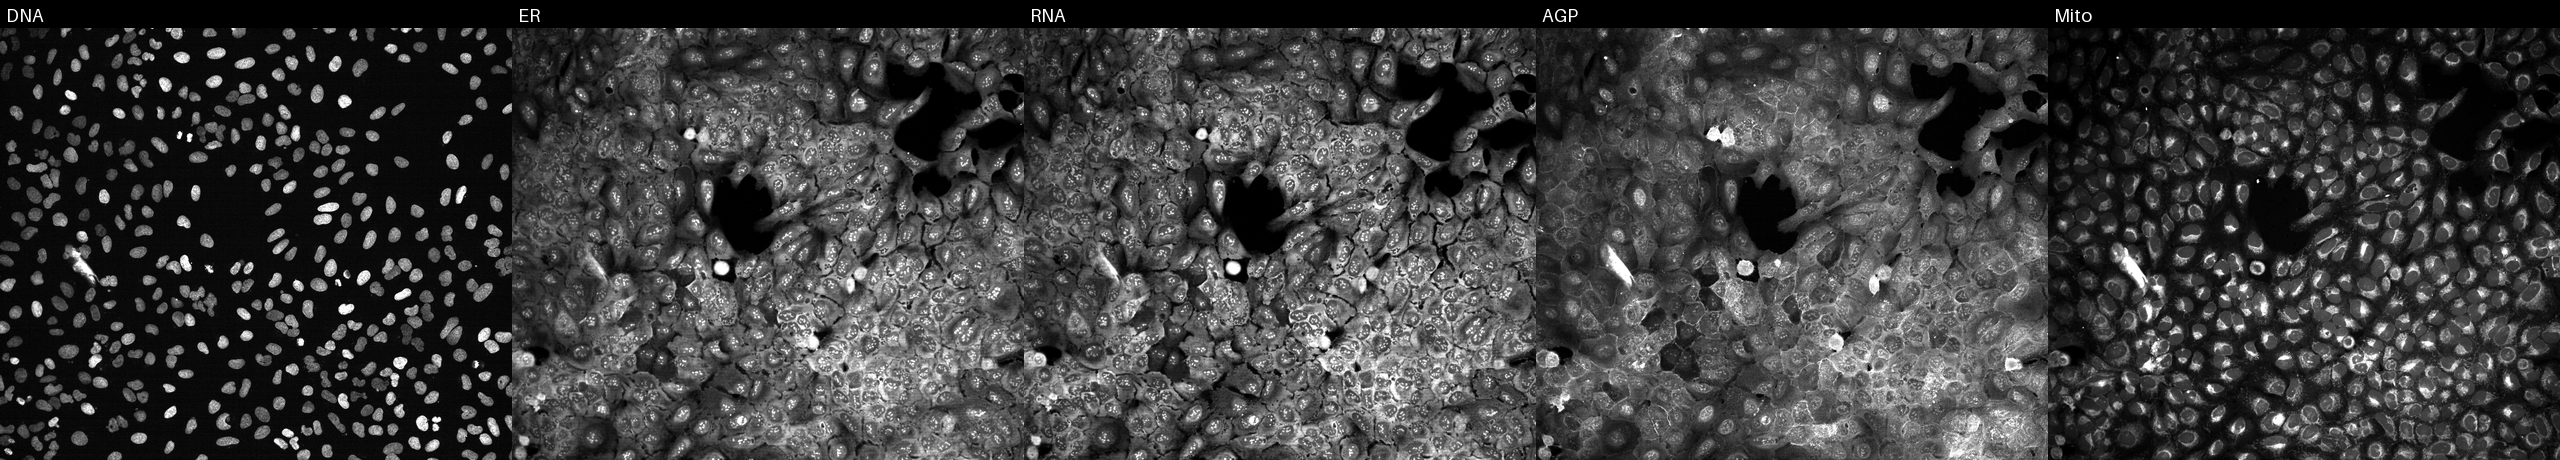
This image strip shows the five Cell Painting channels for a single field of U2OS cells with HARS2 knocked out by CRISPR (JUMP id JCP2022_803019). The five panels, left to right, show DNA (nuclei); ER (endoplasmic reticulum); RNA (nucleoli and cytoplasmic RNA); AGP (actin cytoskeleton, Golgi, and plasma membrane); Mito (mitochondria). Source 13, plate CP-CC9-R4-04, well B18.